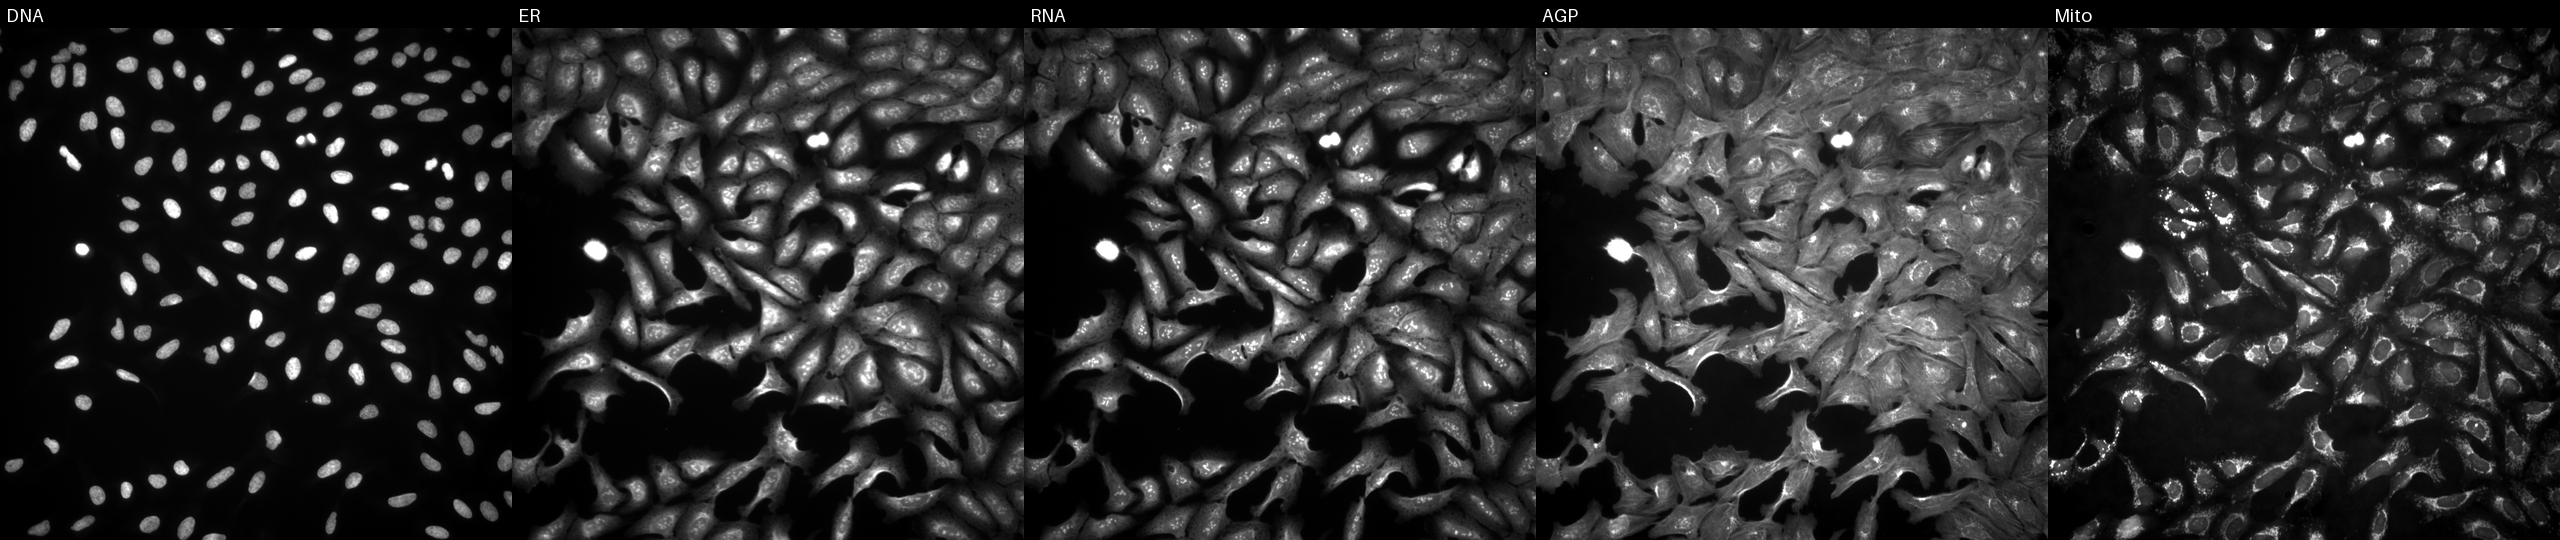
Five-channel Cell Painting image of U2OS cells with ATP5MD overexpressed (ORF) (JUMP id JCP2022_904149). Panels show, left to right, DNA, ER, RNA, AGP, and Mito. Source 4, plate BR00123509, well A04.